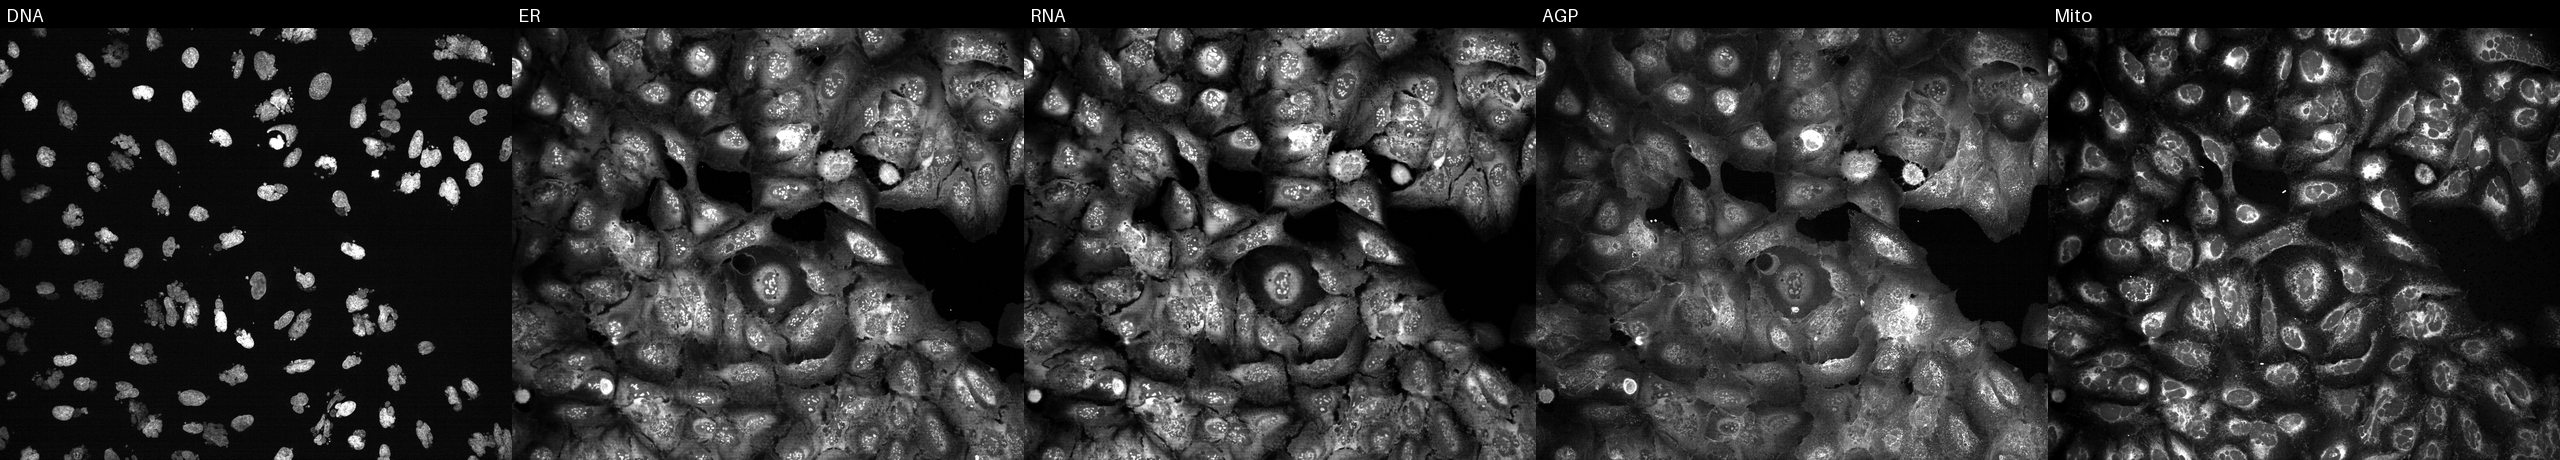
The five panels, left to right, show Hoechst 33342, concanavalin A, SYTO 14, phalloidin and WGA, MitoTracker. U2OS osteosarcoma cells treated with AMG900 (positive-control compound) (JUMP id JCP2022_037716). Cell Painting assay, JUMP-CP dataset.